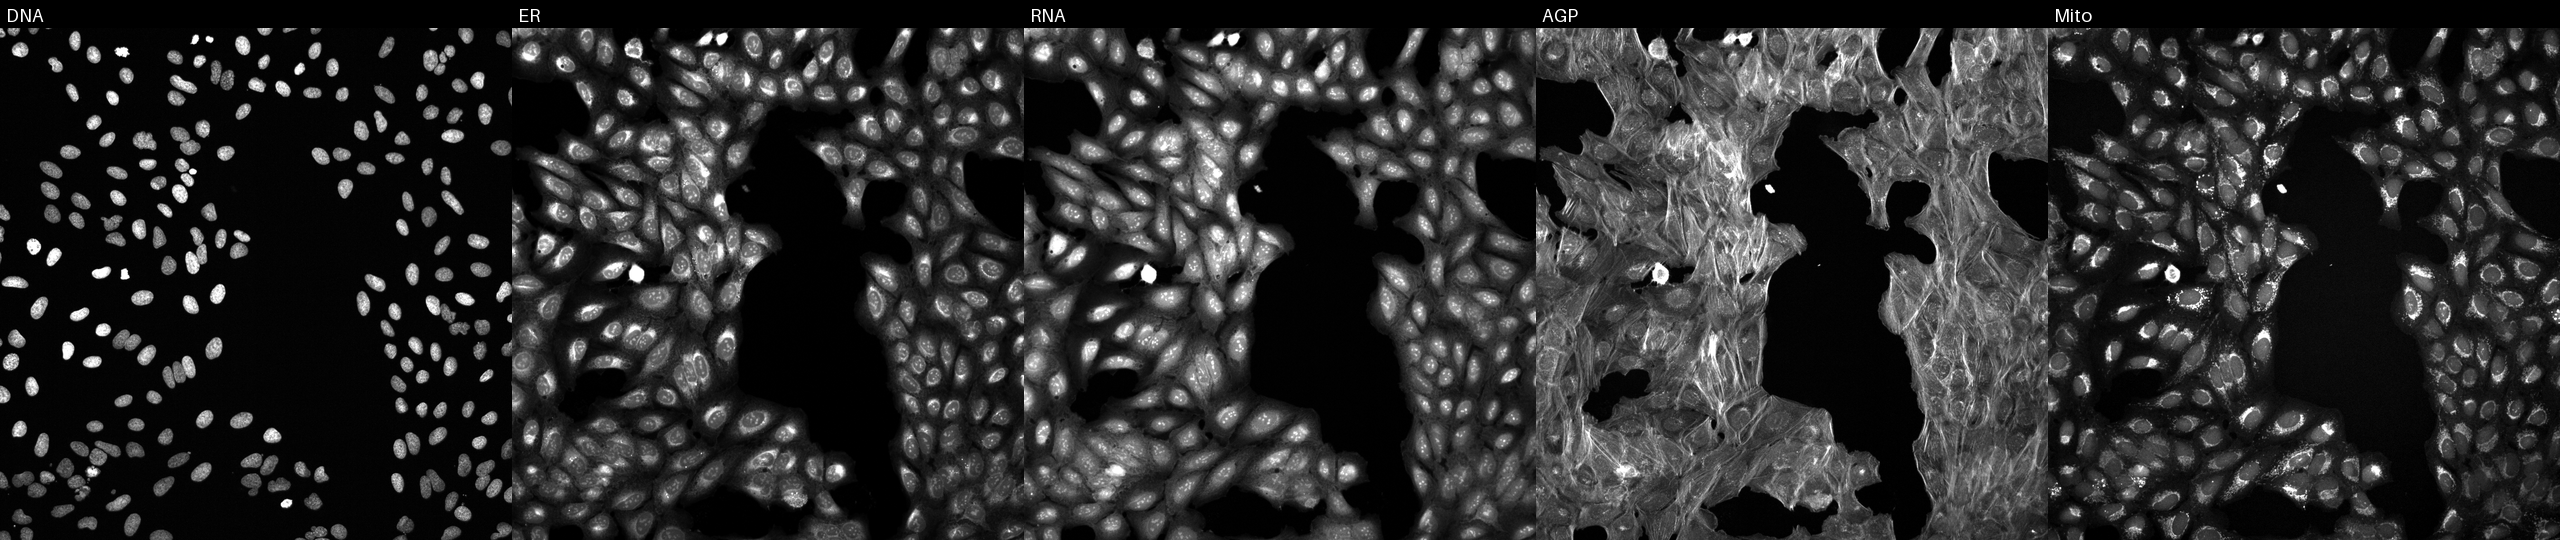
Panels show, left to right, DNA, ER, RNA, AGP, and Mito. U2OS osteosarcoma cells exposed to DMSO alone as a negative control (JUMP id JCP2022_033924). Cell Painting assay, JUMP-CP dataset.